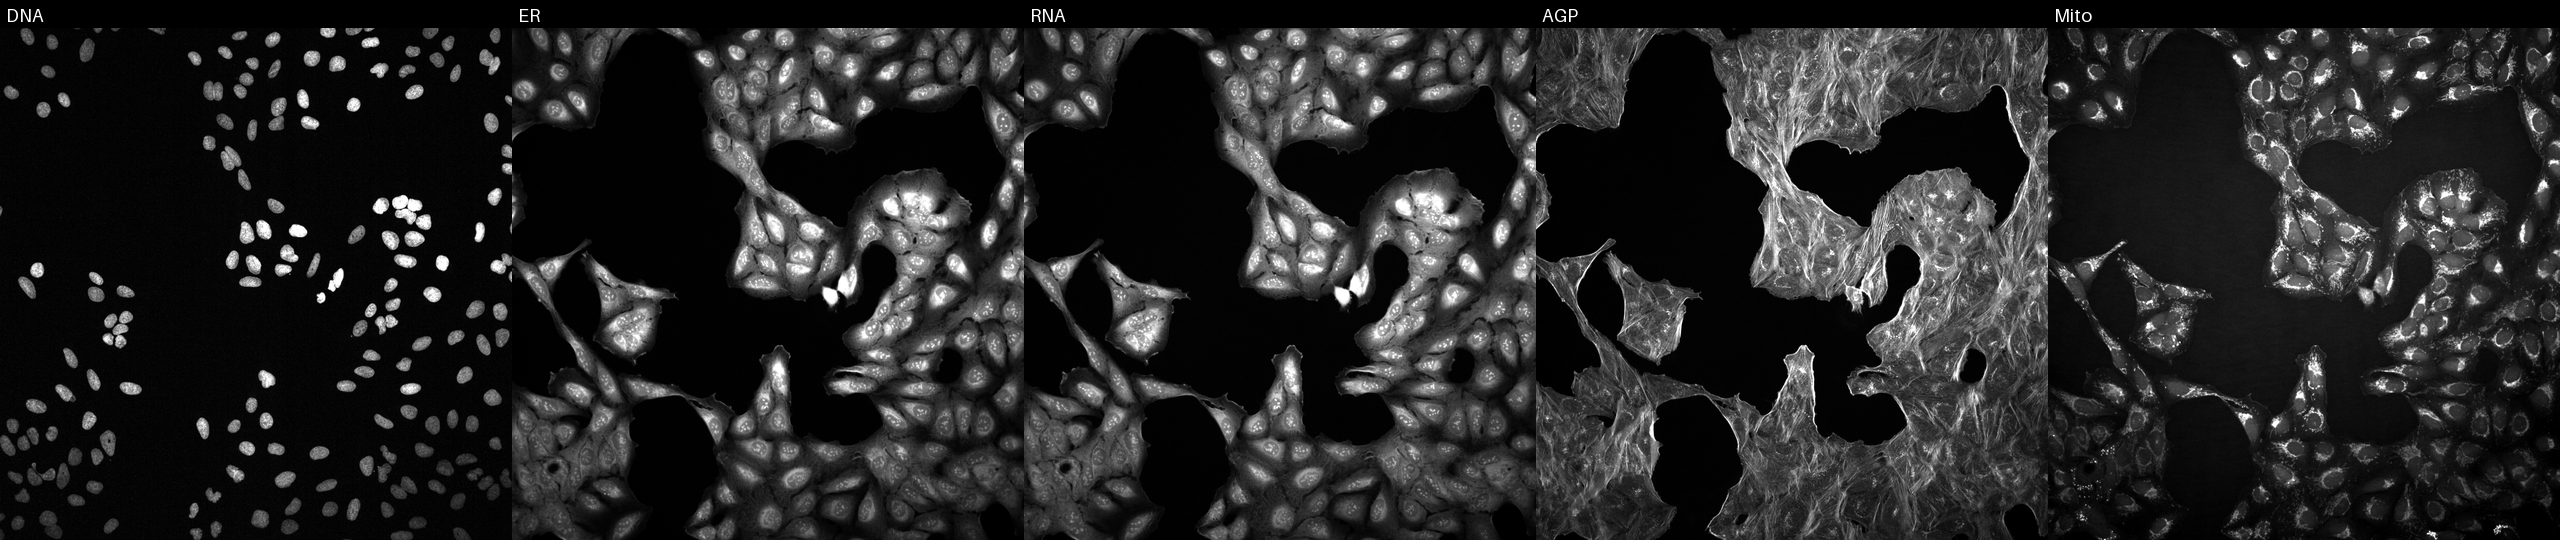
JUMP Cell Painting — COMPOUND plate. U2OS cells with an unidentified perturbation (not annotated in JUMP metadata). From left to right: DNA (nuclei); ER (endoplasmic reticulum); RNA (nucleoli and cytoplasmic RNA); AGP (actin cytoskeleton, Golgi, and plasma membrane); Mito (mitochondria).